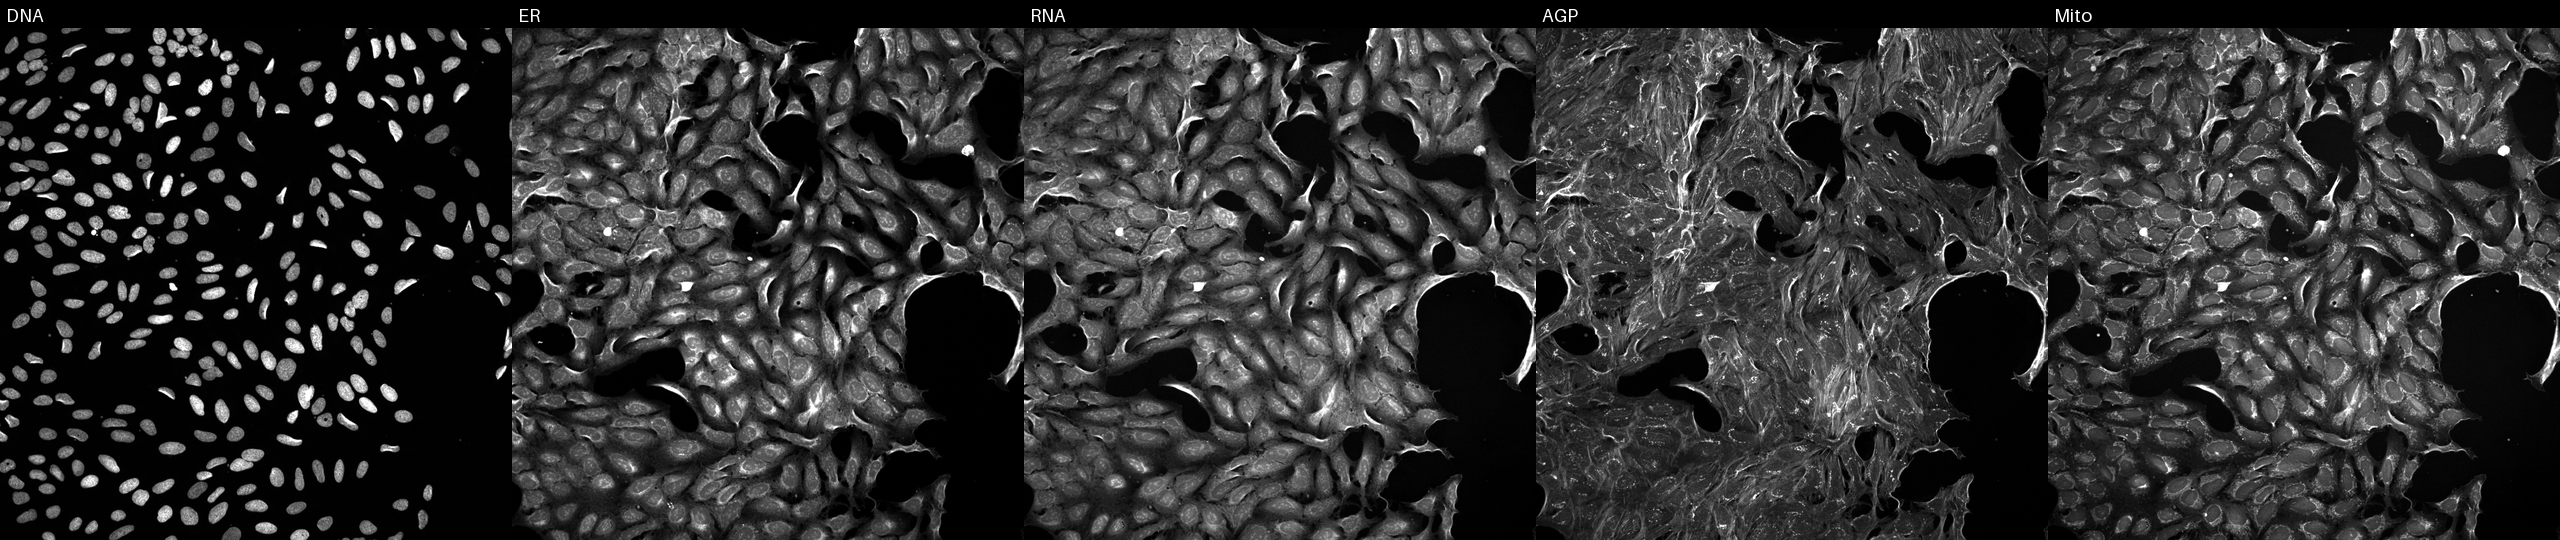
The five panels, left to right, show DNA (nuclei); ER (endoplasmic reticulum); RNA (nucleoli and cytoplasmic RNA); AGP (actin cytoskeleton, Golgi, and plasma membrane); Mito (mitochondria). U2OS osteosarcoma cells exposed to a small-molecule compound (InChIKey KAJXOWFGKYKMMZ-UHFFFAOYSA-N) [SMILES: O=C1NC(=O)c2c1c1c3ccccc3[nH]c1c1[nH]c3ccccc3c21] (JUMP id JCP2022_043287). Cell Painting assay, JUMP-CP dataset. Source 5, plate ACPJUM051, well M23.